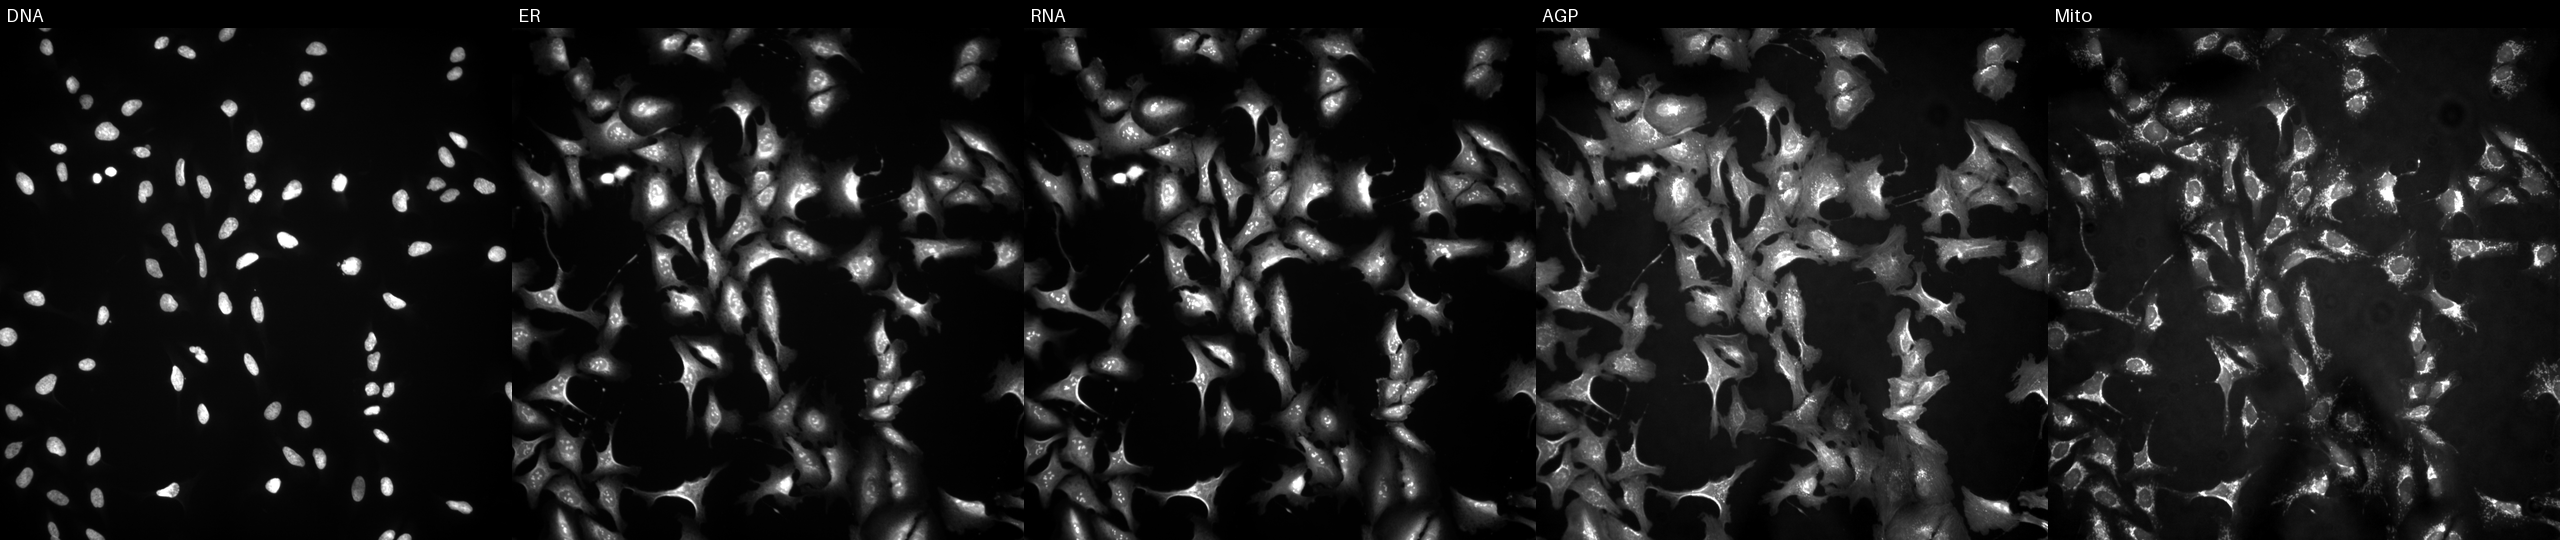
This image strip shows the five Cell Painting channels for a single field of U2OS cells overexpressing LBR via ORF transduction. Panels show, left to right, DNA, ER, RNA, AGP, and Mito.